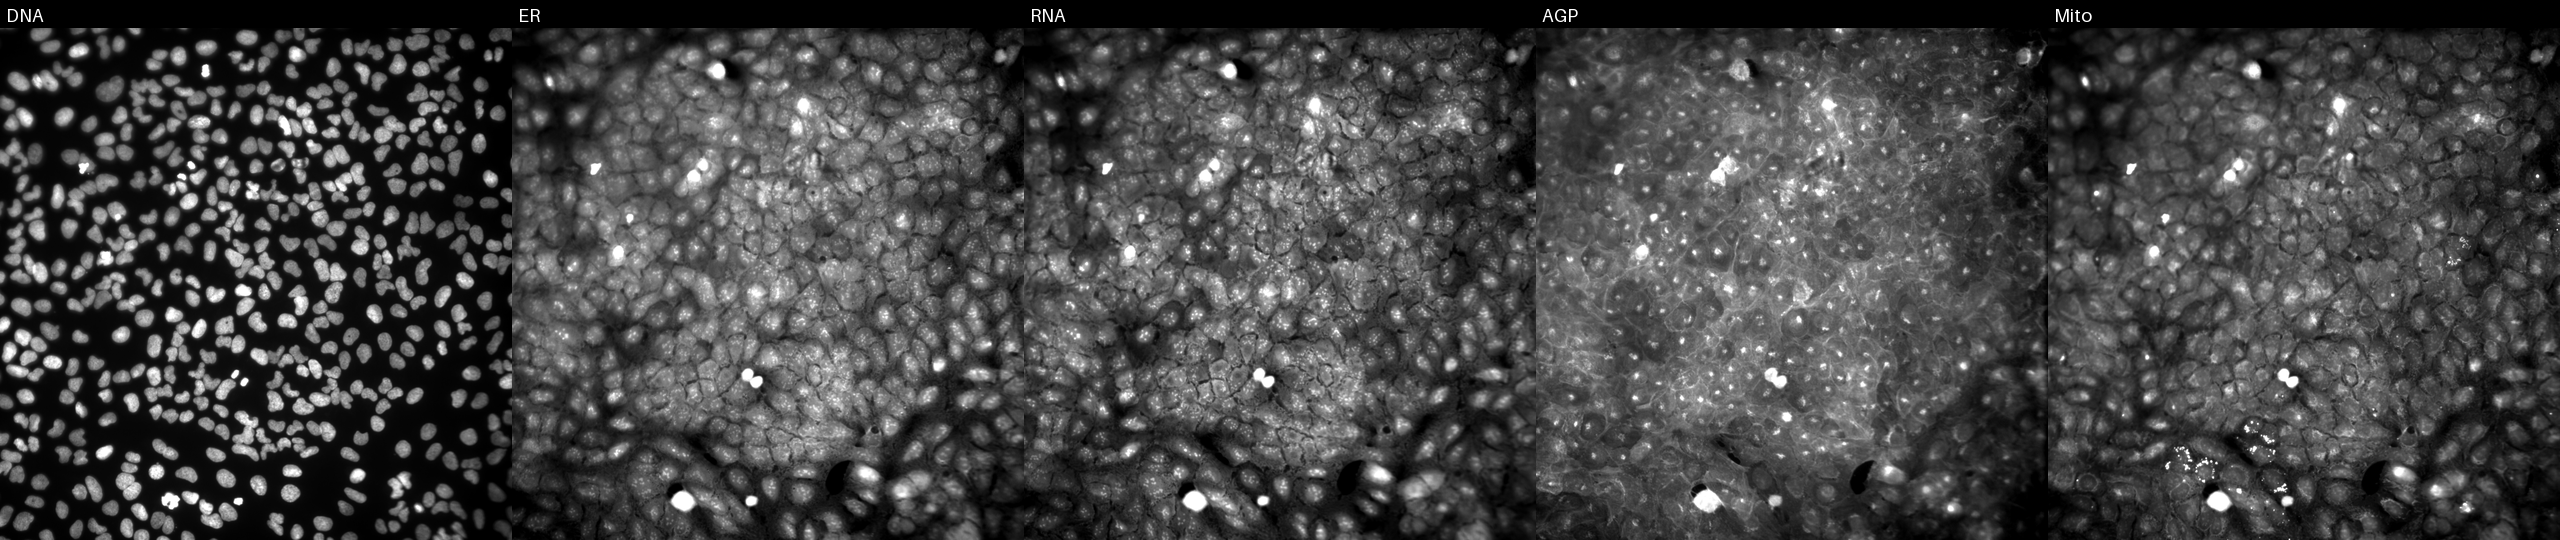
U2OS cells, Cell Painting assay, treated with a small-molecule compound (JUMP id JCP2022_016262). Panels show, left to right, DNA (nuclei); ER (endoplasmic reticulum); RNA (nucleoli and cytoplasmic RNA); AGP (actin cytoskeleton, Golgi, and plasma membrane); Mito (mitochondria). Each panel is percentile-stretched 16-bit fluorescence. Source 9, plate GR00003382, well Y45.